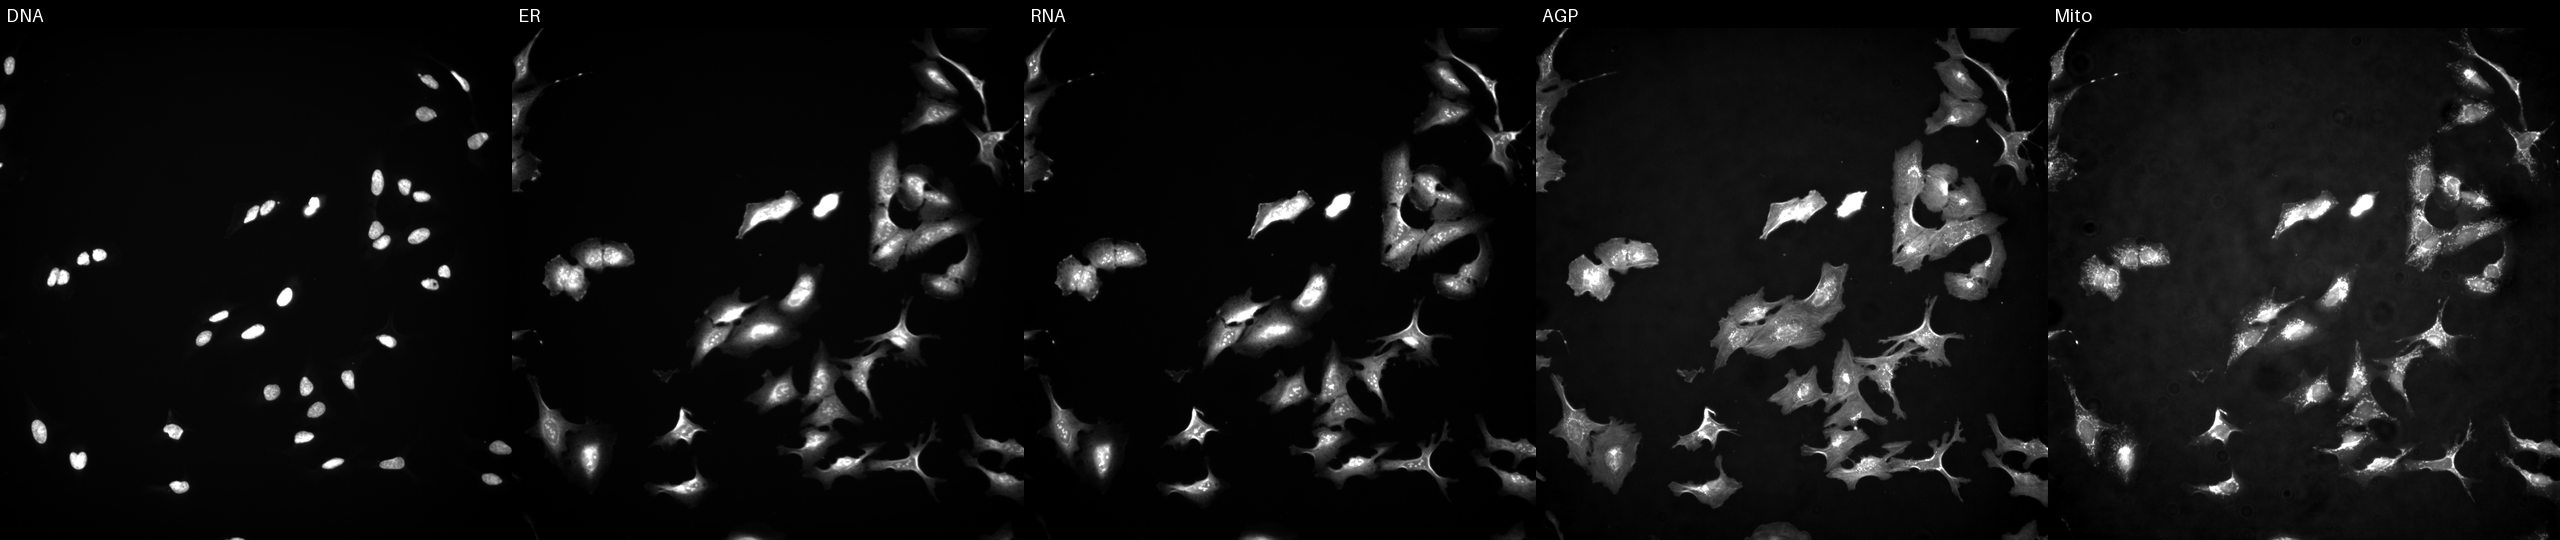
This image strip shows the five Cell Painting channels for a single field of U2OS cells transduced with an ORF construct for CDC7. Channels (left→right): DNA (nuclei); ER (endoplasmic reticulum); RNA (nucleoli and cytoplasmic RNA); AGP (actin cytoskeleton, Golgi, and plasma membrane); Mito (mitochondria).